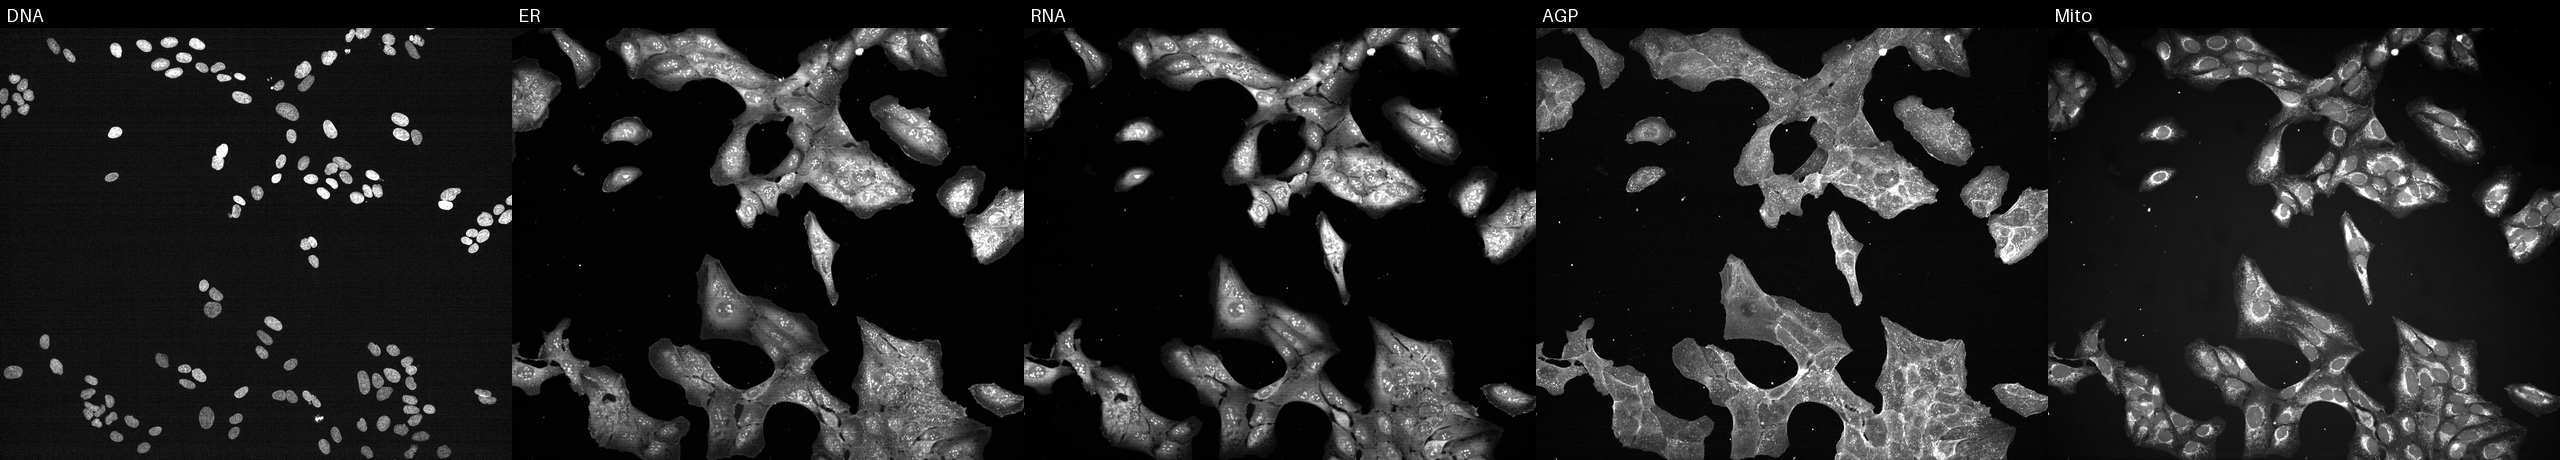
High-content fluorescence microscopy (Cell Painting). Cell line: U2OS. Perturbation: treated with a small-molecule compound [SMILES: CC(C)C(CO)N=c1[nH]c(=Nc2cccc(Cl)c2)c2ncn(C(C)C)c2[nH]1]. The five panels, left to right, show Hoechst 33342, concanavalin A, SYTO 14, phalloidin and WGA, MitoTracker.